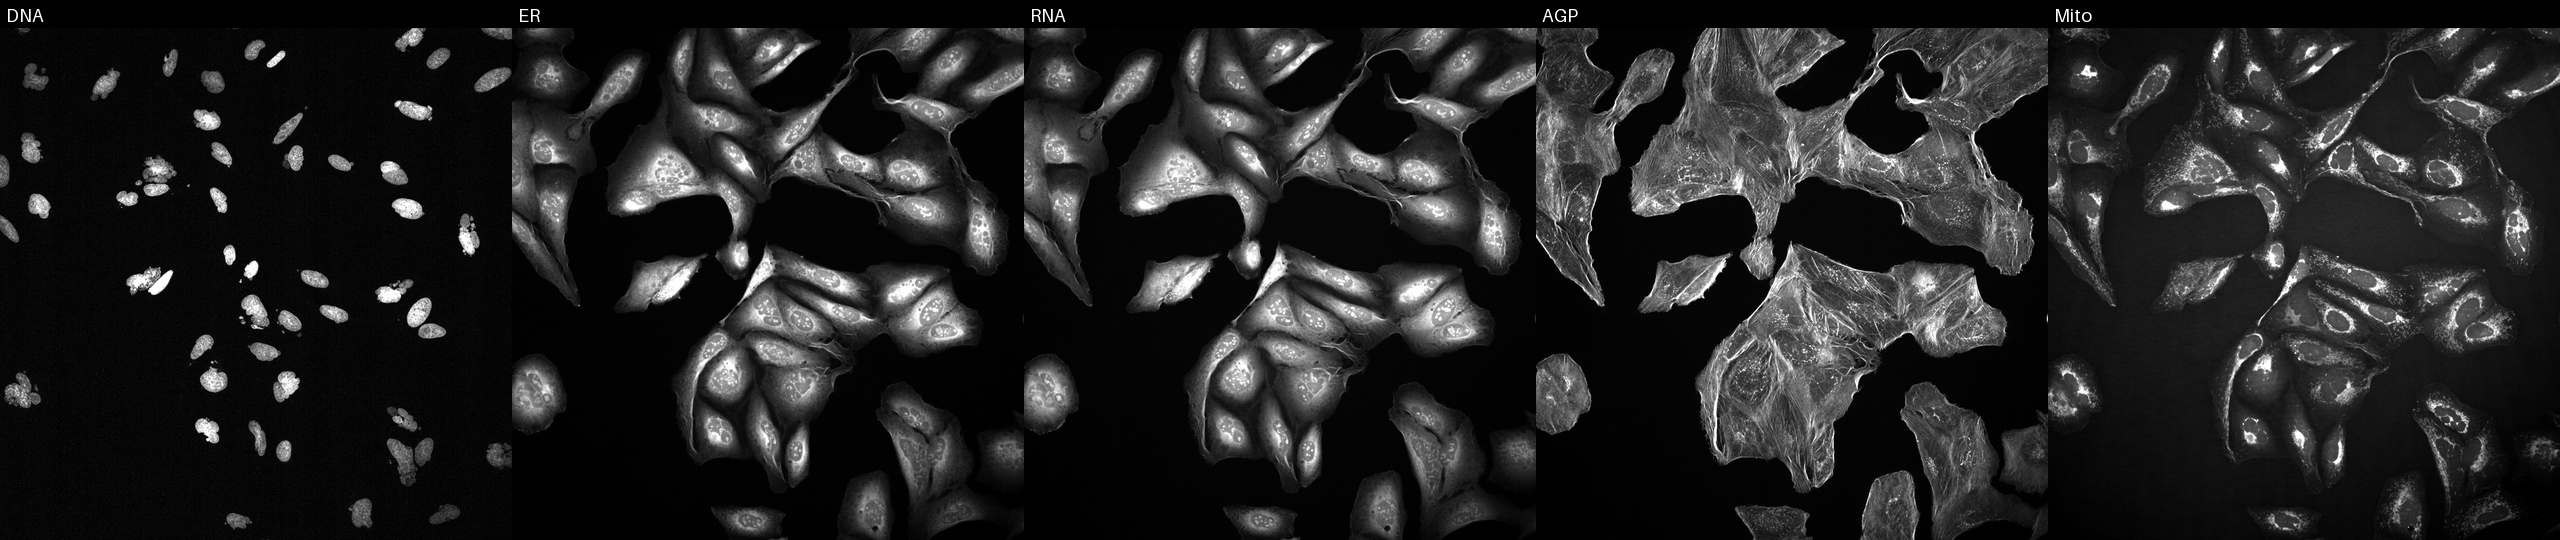
From left to right: Hoechst 33342, concanavalin A, SYTO 14, phalloidin and WGA, MitoTracker. U2OS osteosarcoma cells perturbed with a small-molecule compound (InChIKey KRBSMMVJJVHVCB-UHFFFAOYSA-N) [SMILES: COC(C(=O)n1cc2[nH][nH]c(=NC(O)c3ccc(N4CCN(C)CC4)cc3)c2c1)c1ccccc1] (JUMP id JCP2022_046462). Cell Painting assay, JUMP-CP dataset.